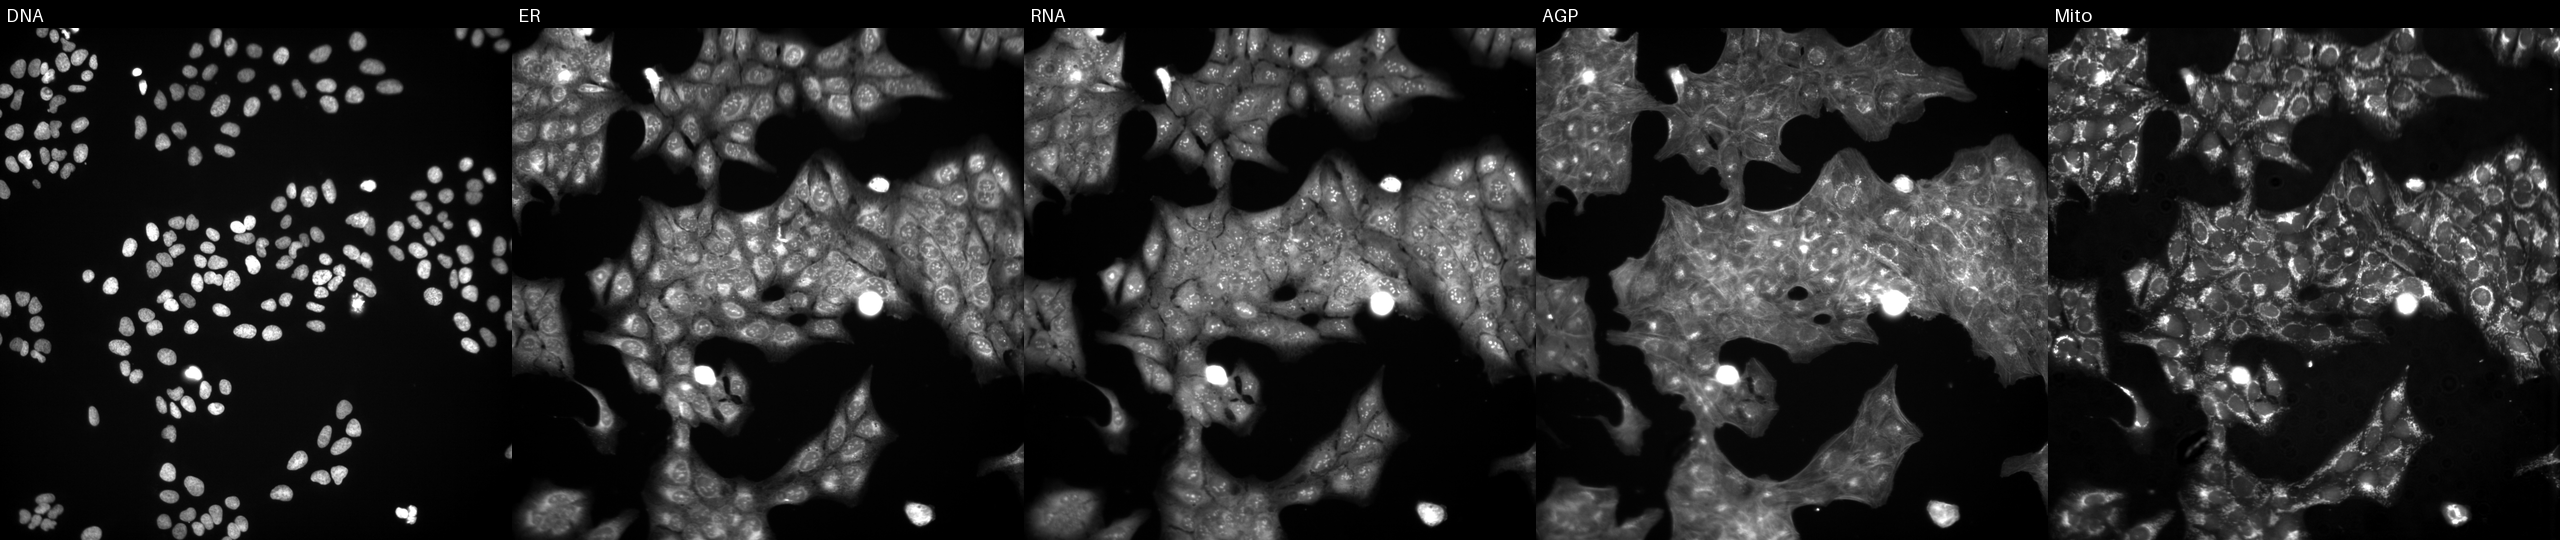
The five panels, left to right, show Hoechst 33342, concanavalin A, SYTO 14, phalloidin and WGA, MitoTracker. U2OS osteosarcoma cells treated with LY2109761 (positive-control compound) (JUMP id JCP2022_035095). Cell Painting assay, JUMP-CP dataset.